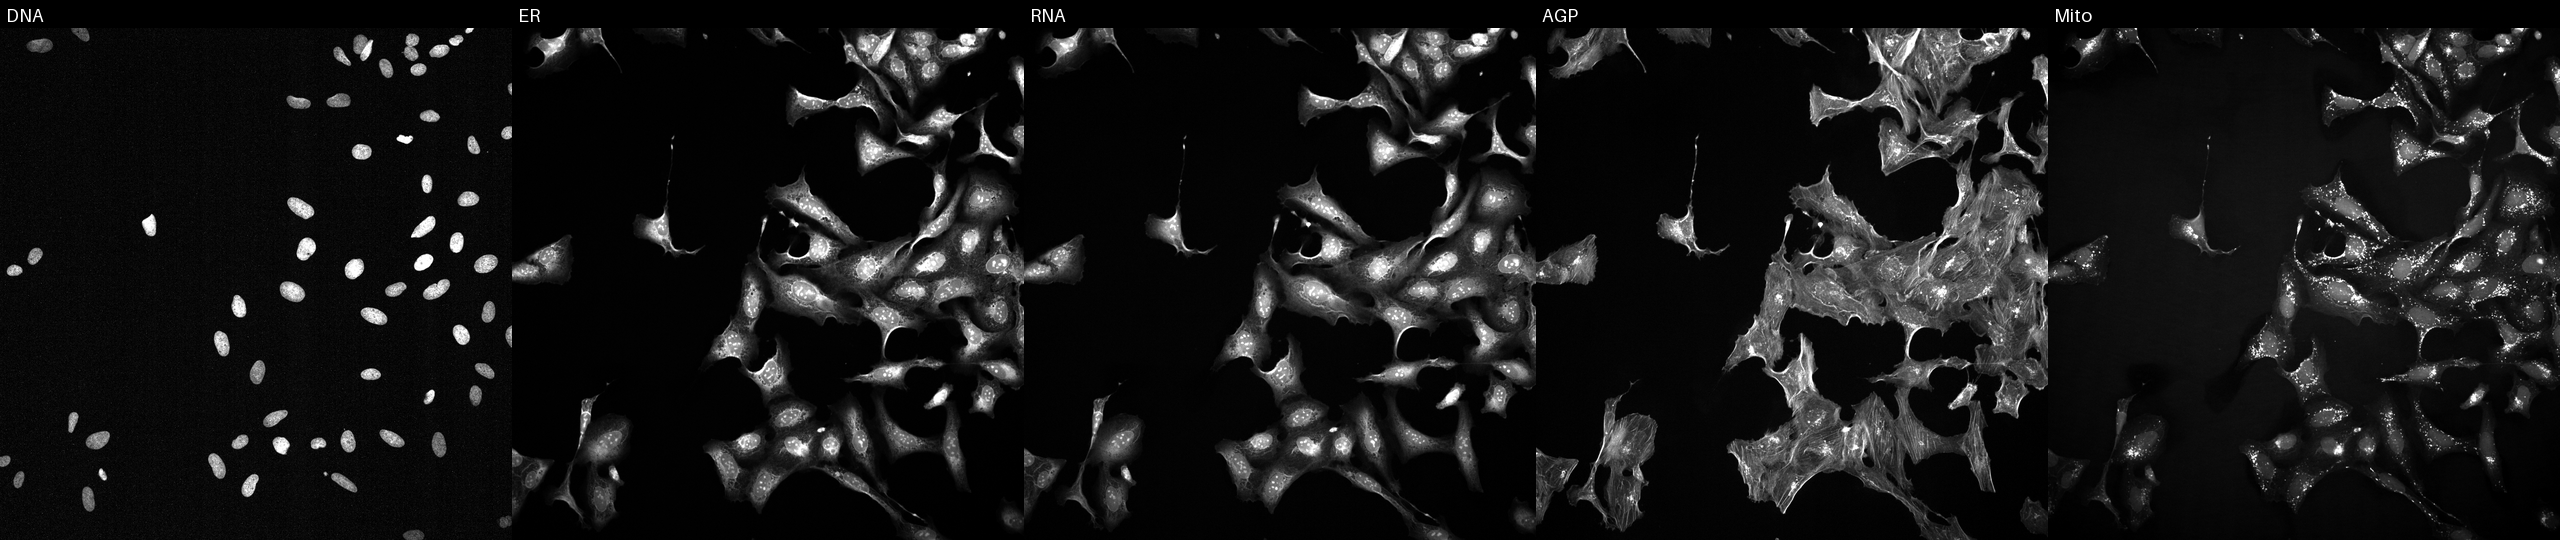
Channels (left→right): DNA, ER, RNA, AGP, and Mito. U2OS osteosarcoma cells perturbed with a small-molecule compound (InChIKey QNRODODTMXCRKU-UHFFFAOYSA-N) [SMILES: c1ccc(-c2ccc(CN=c3[nH]c(-c4ccccn4)nnc3-c3ccccc3)cc2)cc1] (JUMP id JCP2022_074702). Cell Painting assay, JUMP-CP dataset.